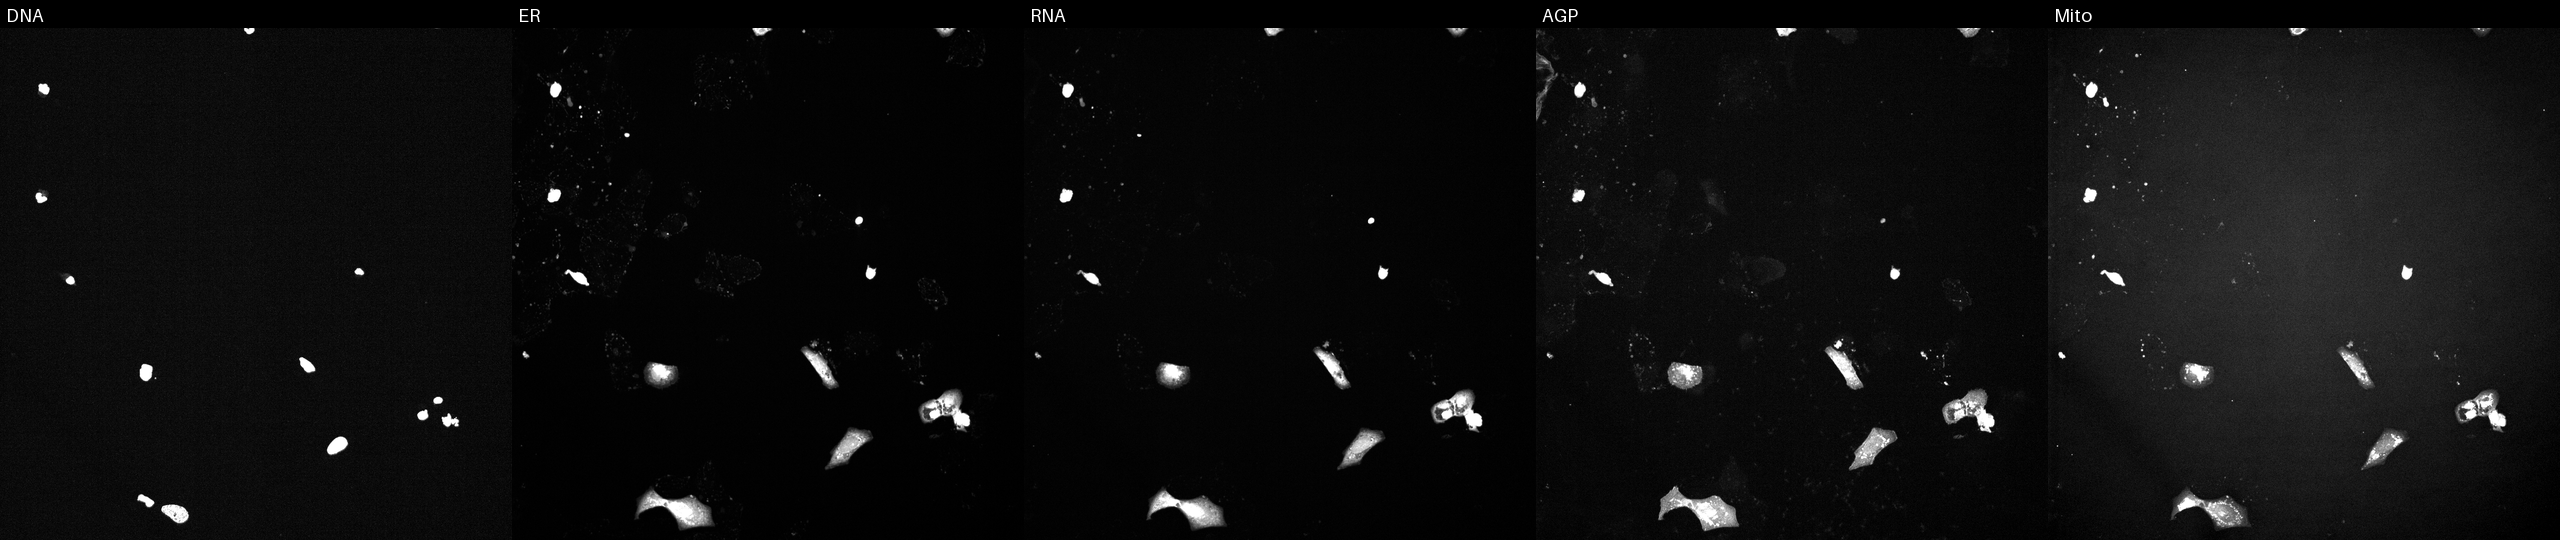
High-content fluorescence microscopy (Cell Painting). Cell line: U2OS. Perturbation: exposed to a small-molecule compound (InChIKey PHXJVRSECIGDHY-UHFFFAOYSA-N). Channels (left→right): Hoechst 33342, concanavalin A, SYTO 14, phalloidin and WGA, MitoTracker.